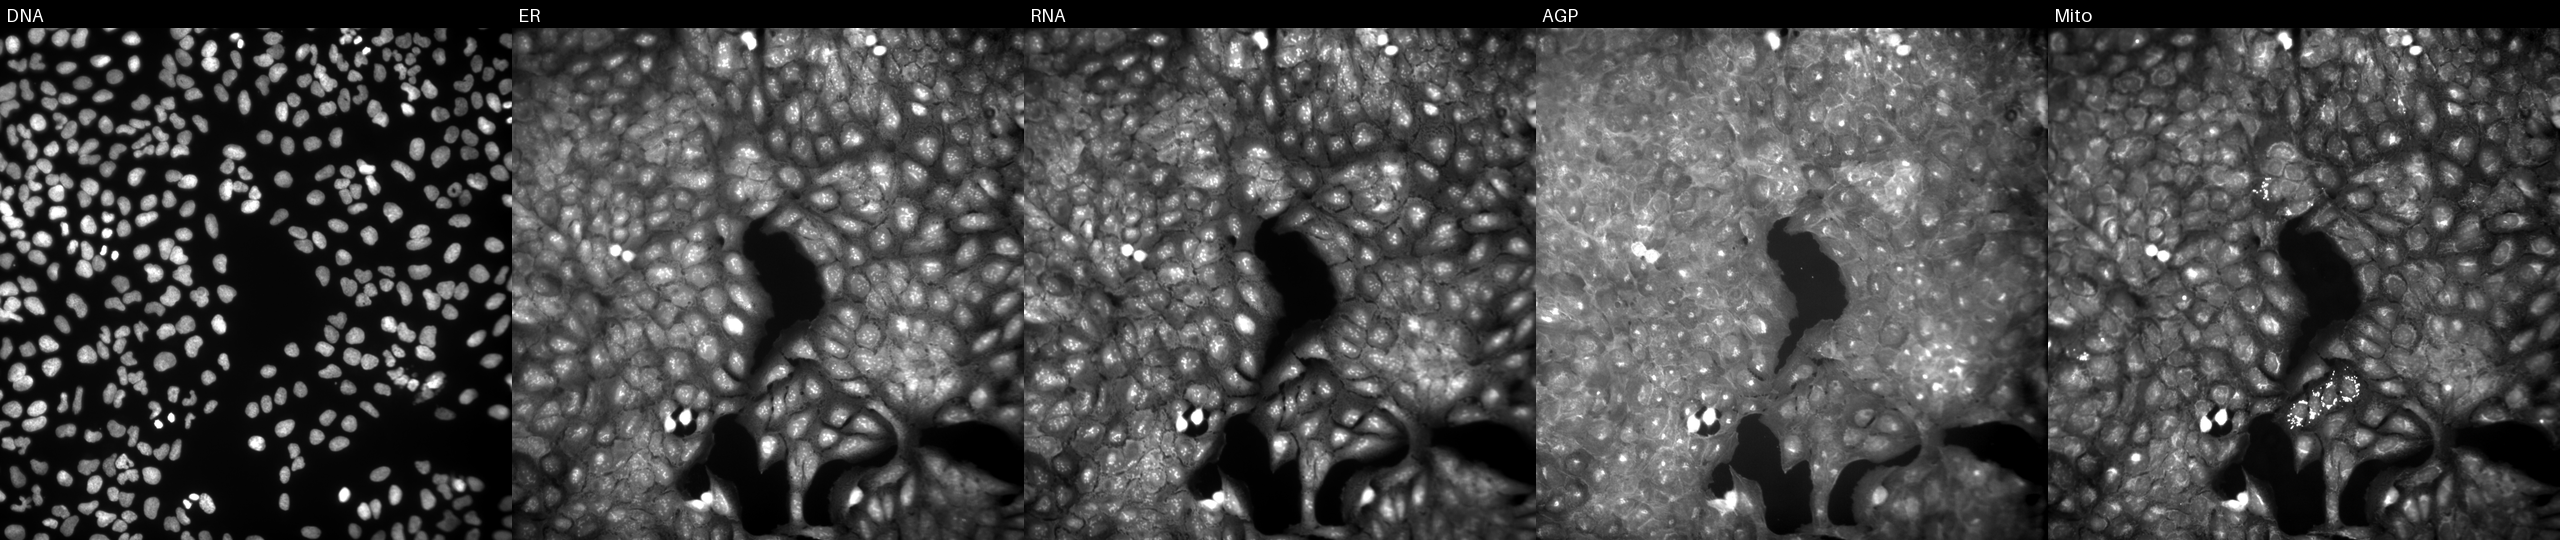
Five-channel Cell Painting image of U2OS cells treated with a small-molecule compound (JUMP id JCP2022_036466). Channels (left→right): Hoechst 33342, concanavalin A, SYTO 14, phalloidin and WGA, MitoTracker. Source 9, plate GR00003381, well R45.